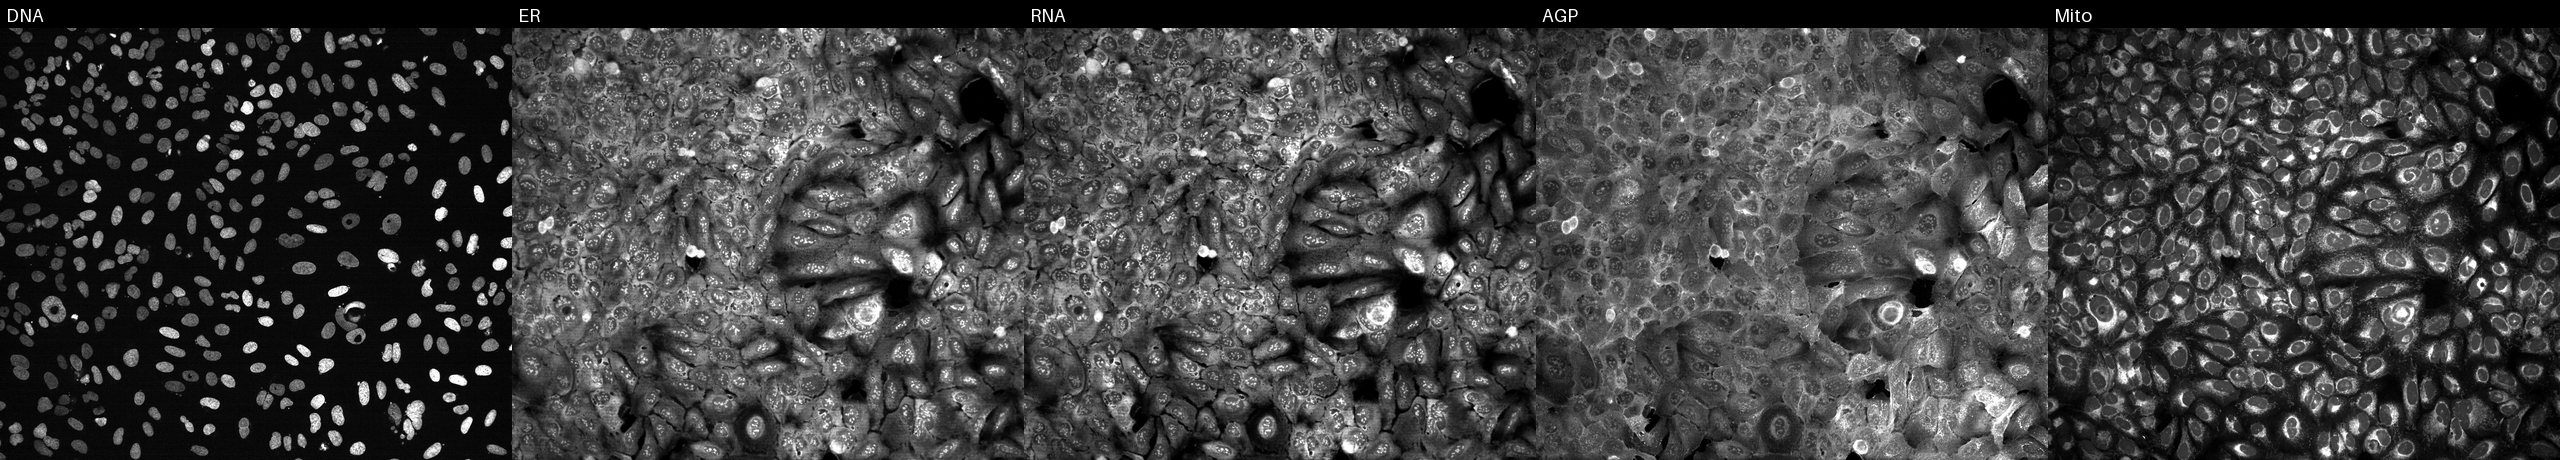
Five-channel Cell Painting image of U2OS cells following CRISPR knockout of RAD54L (JUMP id JCP2022_805813). From left to right: DNA (nuclei); ER (endoplasmic reticulum); RNA (nucleoli and cytoplasmic RNA); AGP (actin cytoskeleton, Golgi, and plasma membrane); Mito (mitochondria).